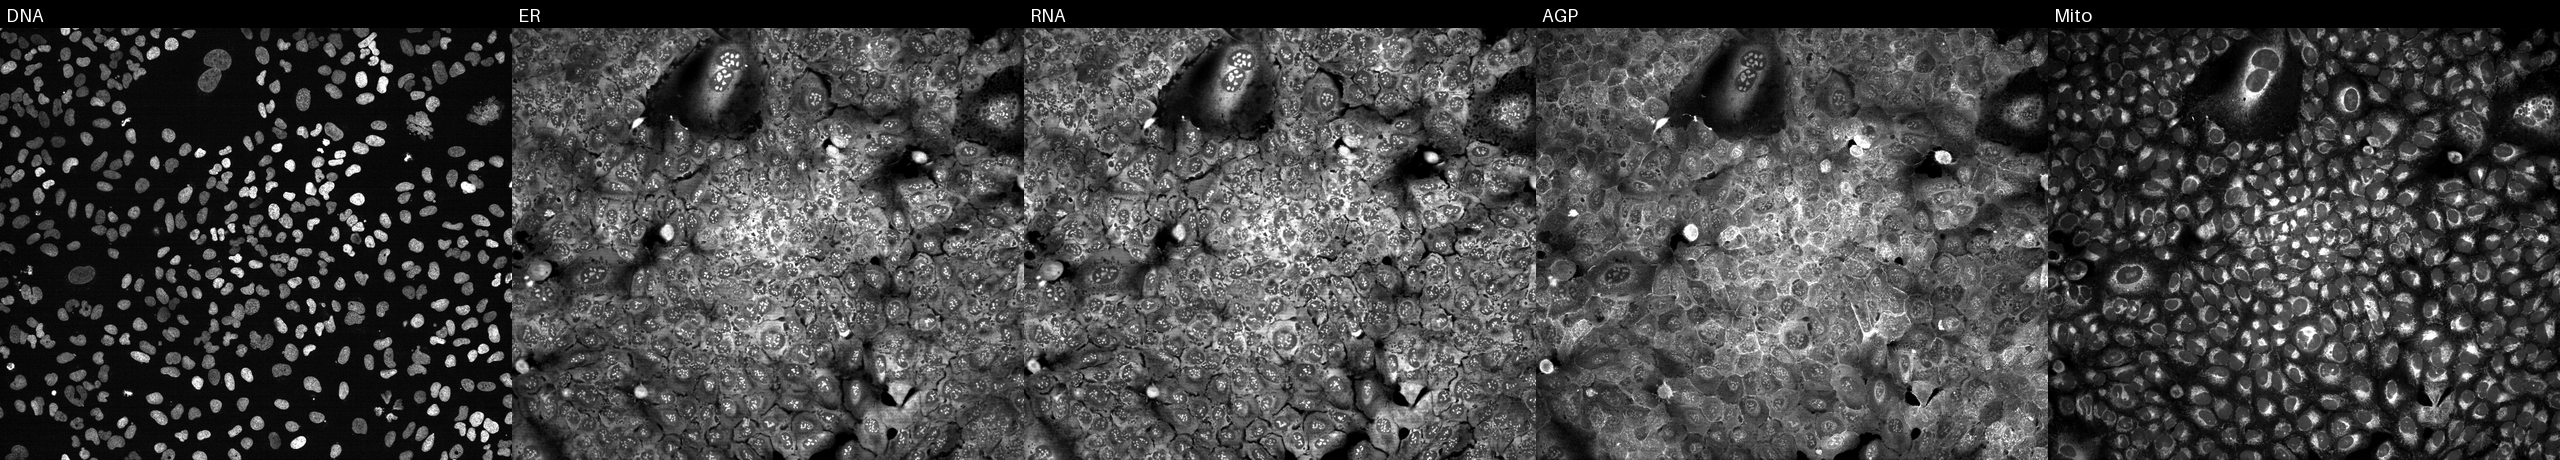
This image strip shows the five Cell Painting channels for a single field of U2OS cells following CRISPR knockout of GLYATL1 (JUMP id JCP2022_802745). Panels show, left to right, DNA (nuclei); ER (endoplasmic reticulum); RNA (nucleoli and cytoplasmic RNA); AGP (actin cytoskeleton, Golgi, and plasma membrane); Mito (mitochondria). Source 13, plate CP-CC9-R4-04, well D13.